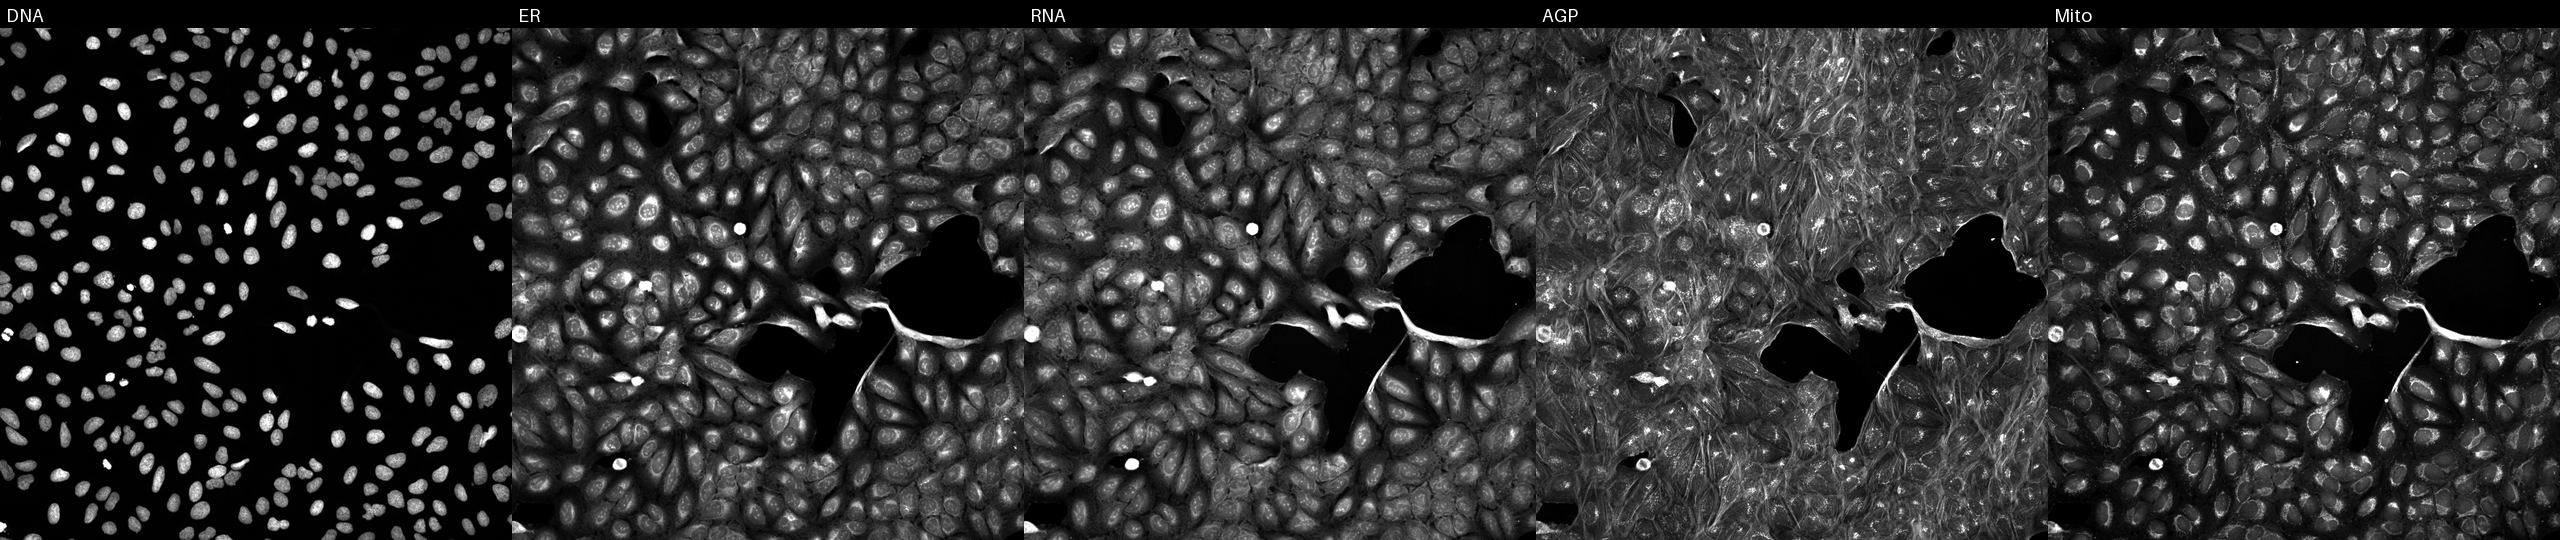
This image strip shows the five Cell Painting channels for a single field of U2OS cells exposed to DMSO alone as a negative control (JUMP id JCP2022_033924). Channels (left→right): DNA (nuclei); ER (endoplasmic reticulum); RNA (nucleoli and cytoplasmic RNA); AGP (actin cytoskeleton, Golgi, and plasma membrane); Mito (mitochondria).